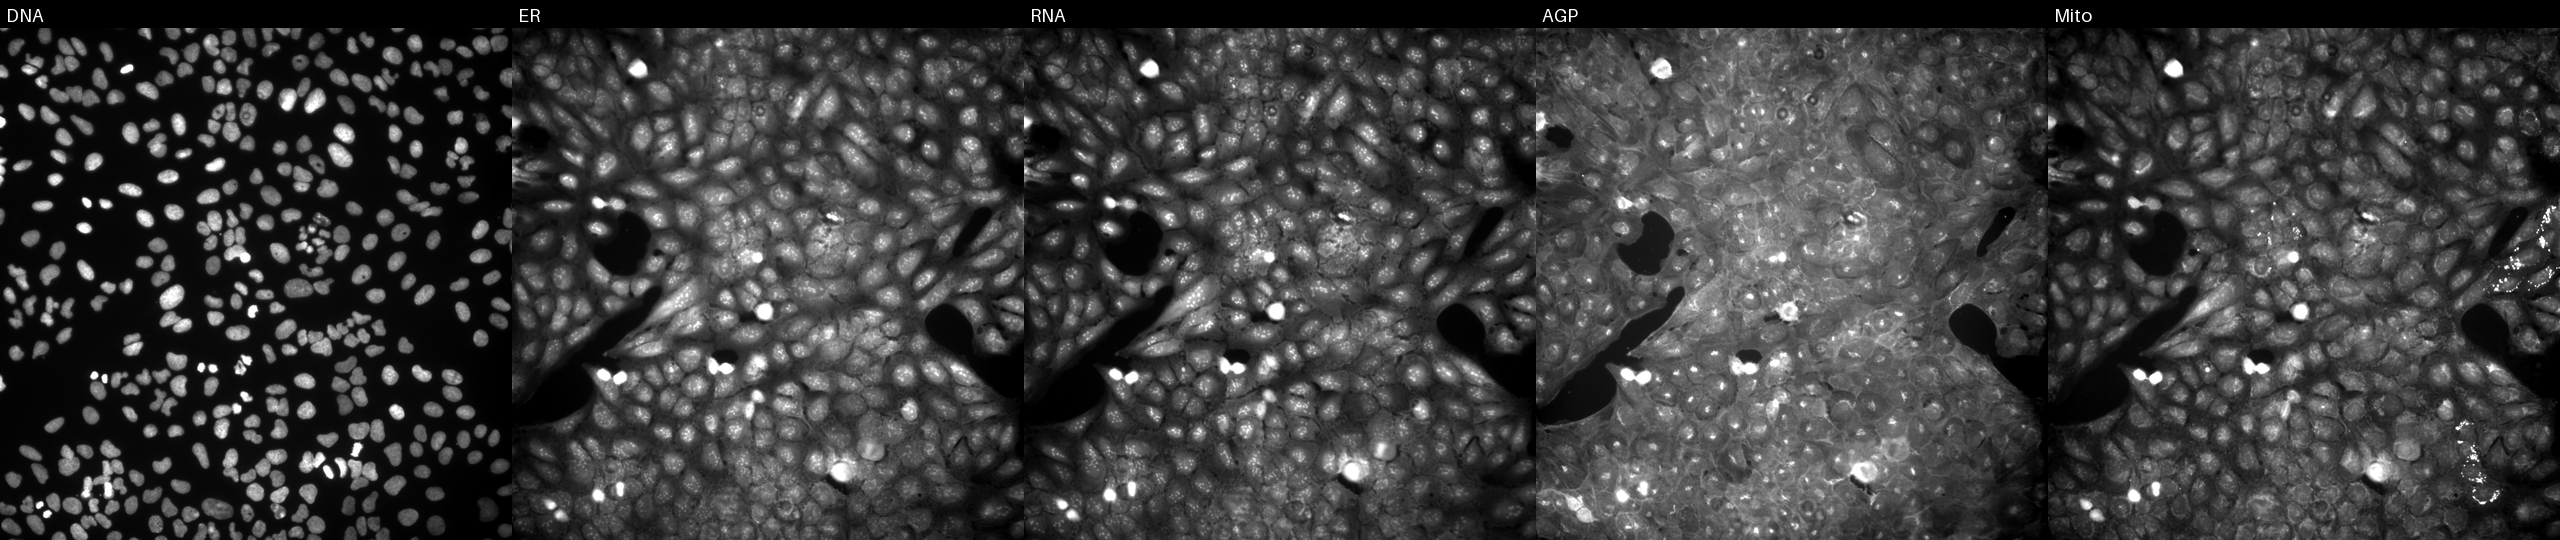
This image strip shows the five Cell Painting channels for a single field of U2OS cells exposed to a small-molecule compound (JUMP id JCP2022_112225). From left to right: Hoechst 33342, concanavalin A, SYTO 14, phalloidin and WGA, MitoTracker. Source 9, plate GR00003381, well A36.